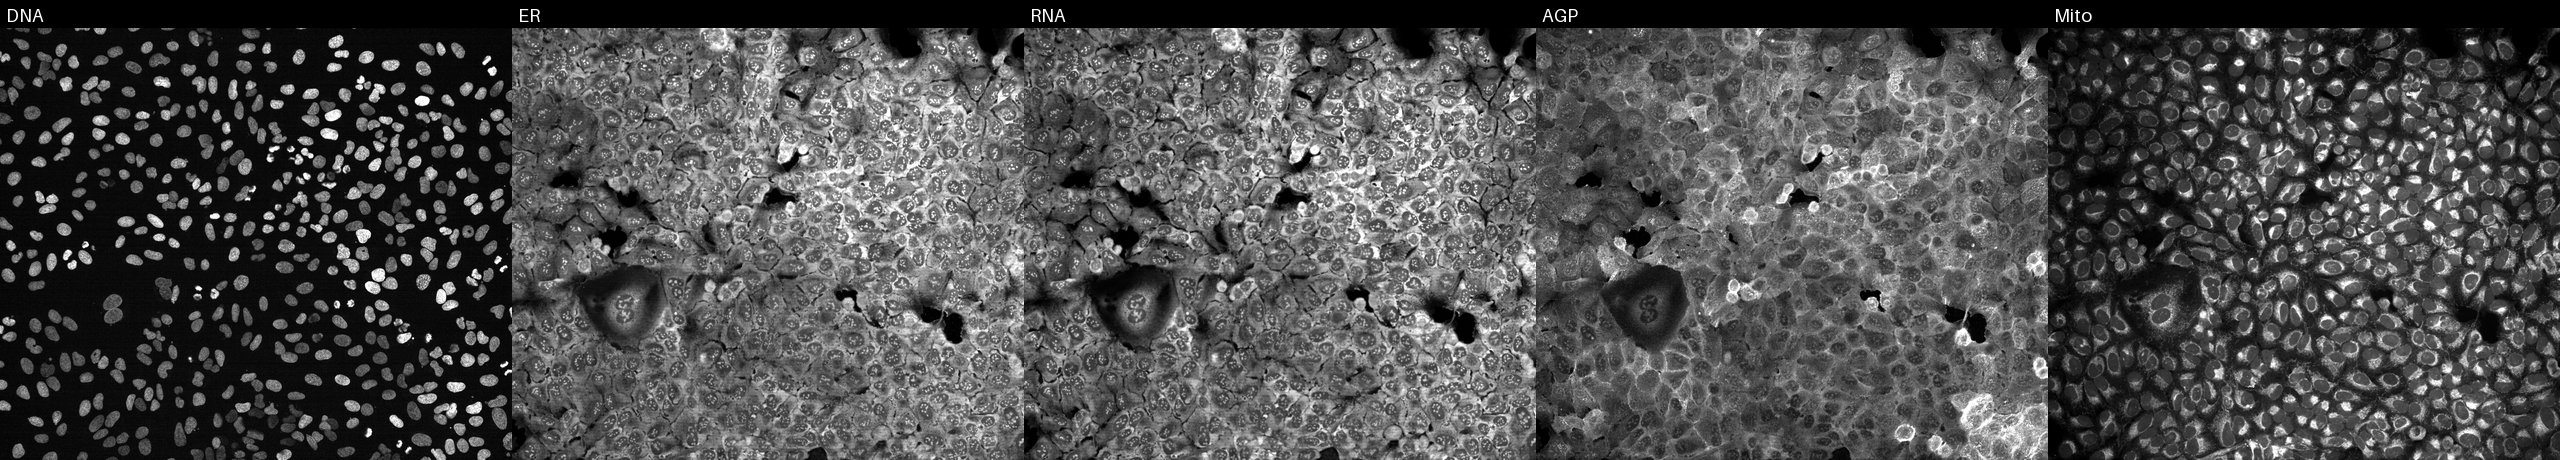
Five-channel Cell Painting image of U2OS cells with RDH11 knocked out by CRISPR (JUMP id JCP2022_805885). Channels (left→right): DNA (nuclei); ER (endoplasmic reticulum); RNA (nucleoli and cytoplasmic RNA); AGP (actin cytoskeleton, Golgi, and plasma membrane); Mito (mitochondria).